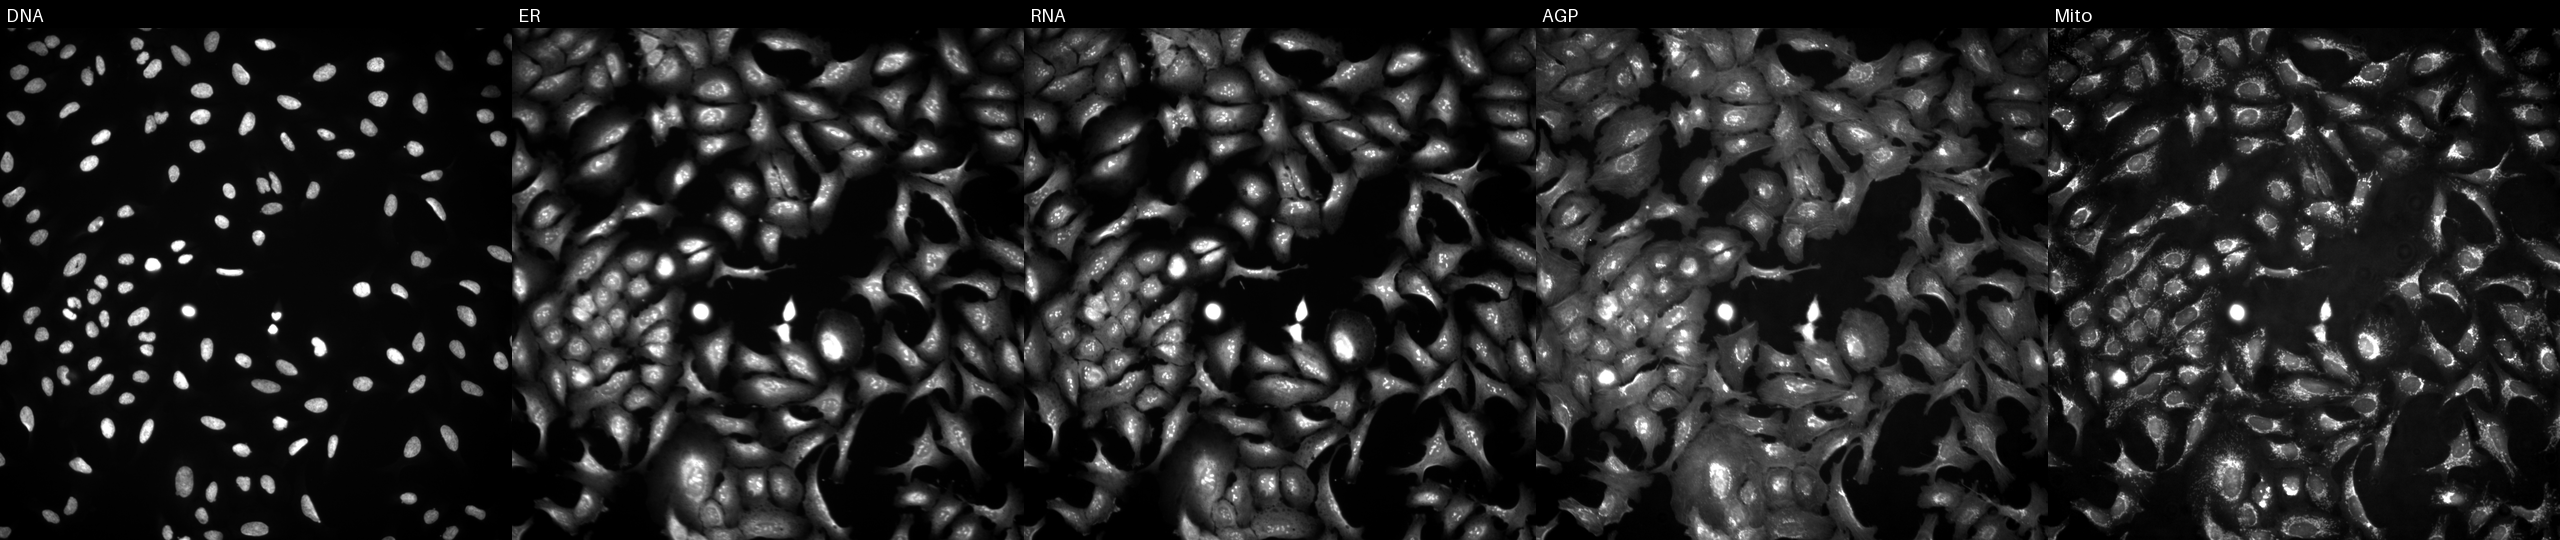
From left to right: DNA, ER, RNA, AGP, and Mito. U2OS osteosarcoma cells transduced with an ORF construct for MAP4K2 (JUMP id JCP2022_910333). Cell Painting assay, JUMP-CP dataset.